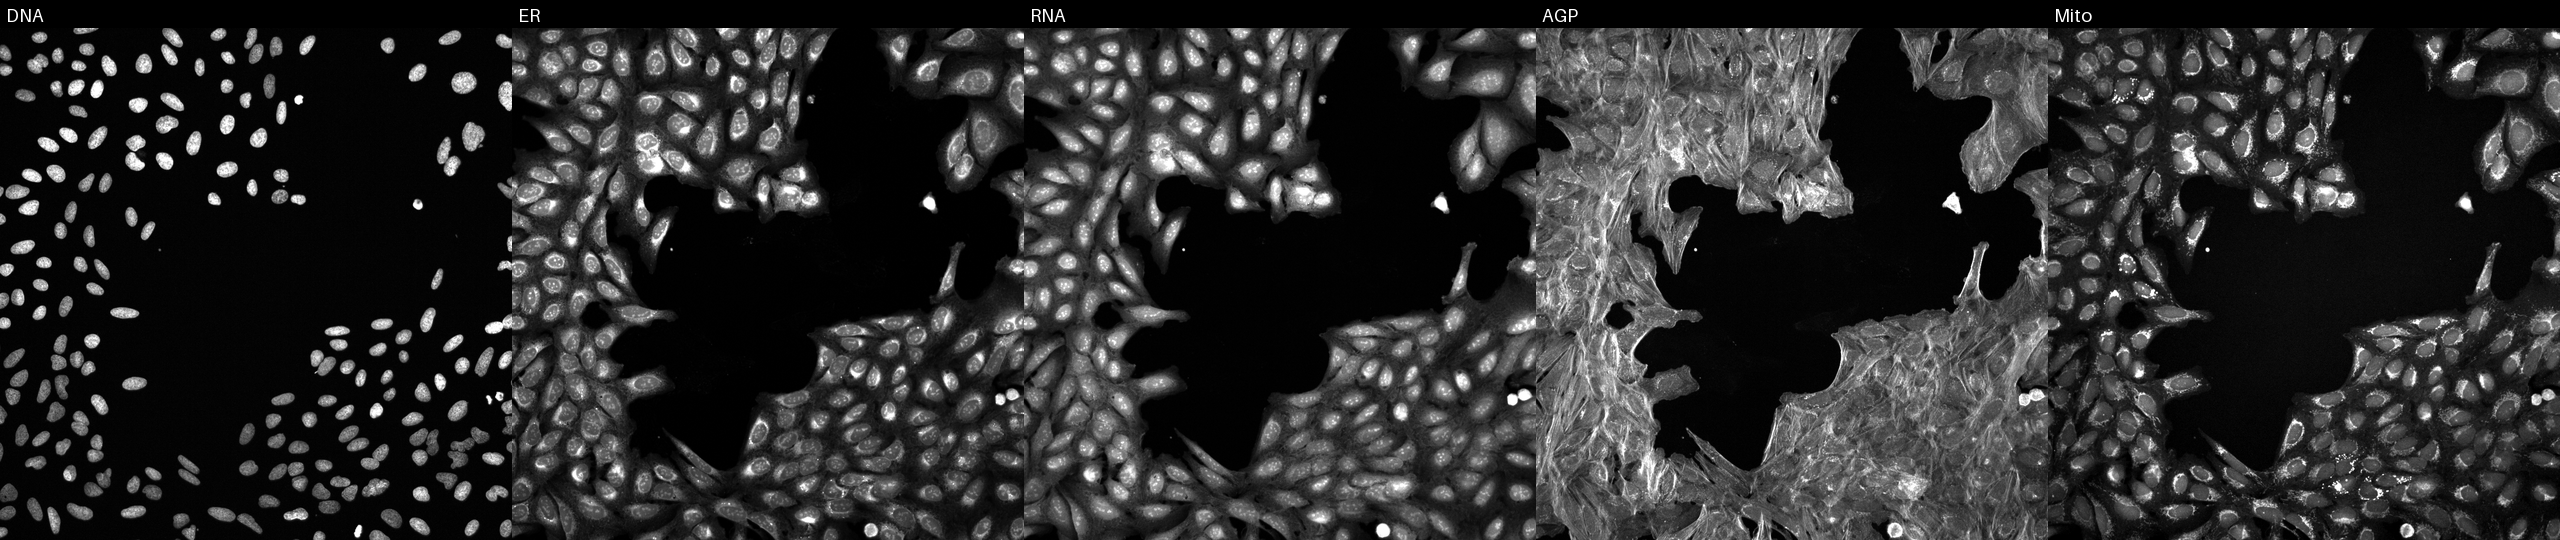
Five-channel Cell Painting image of U2OS cells treated with a small-molecule compound (InChIKey NITYDPDXAAFEIT-UHFFFAOYSA-N) (JUMP id JCP2022_059269). Panels show, left to right, Hoechst 33342, concanavalin A, SYTO 14, phalloidin and WGA, MitoTracker.